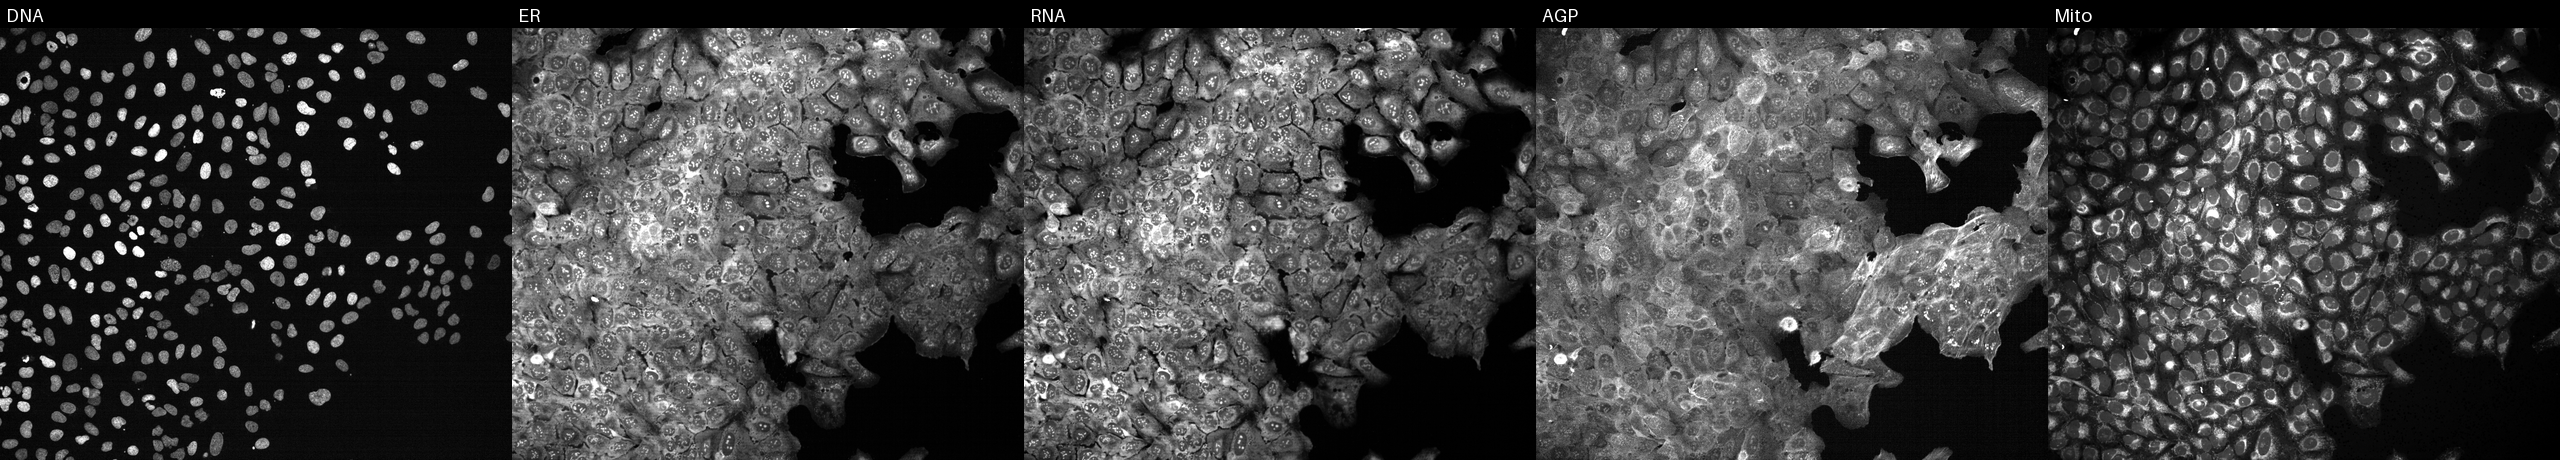
JUMP Cell Painting — CRISPR plate. U2OS cells following CRISPR knockout of RALGPS2 (JUMP id JCP2022_805824). The five panels, left to right, show DNA (nuclei); ER (endoplasmic reticulum); RNA (nucleoli and cytoplasmic RNA); AGP (actin cytoskeleton, Golgi, and plasma membrane); Mito (mitochondria).